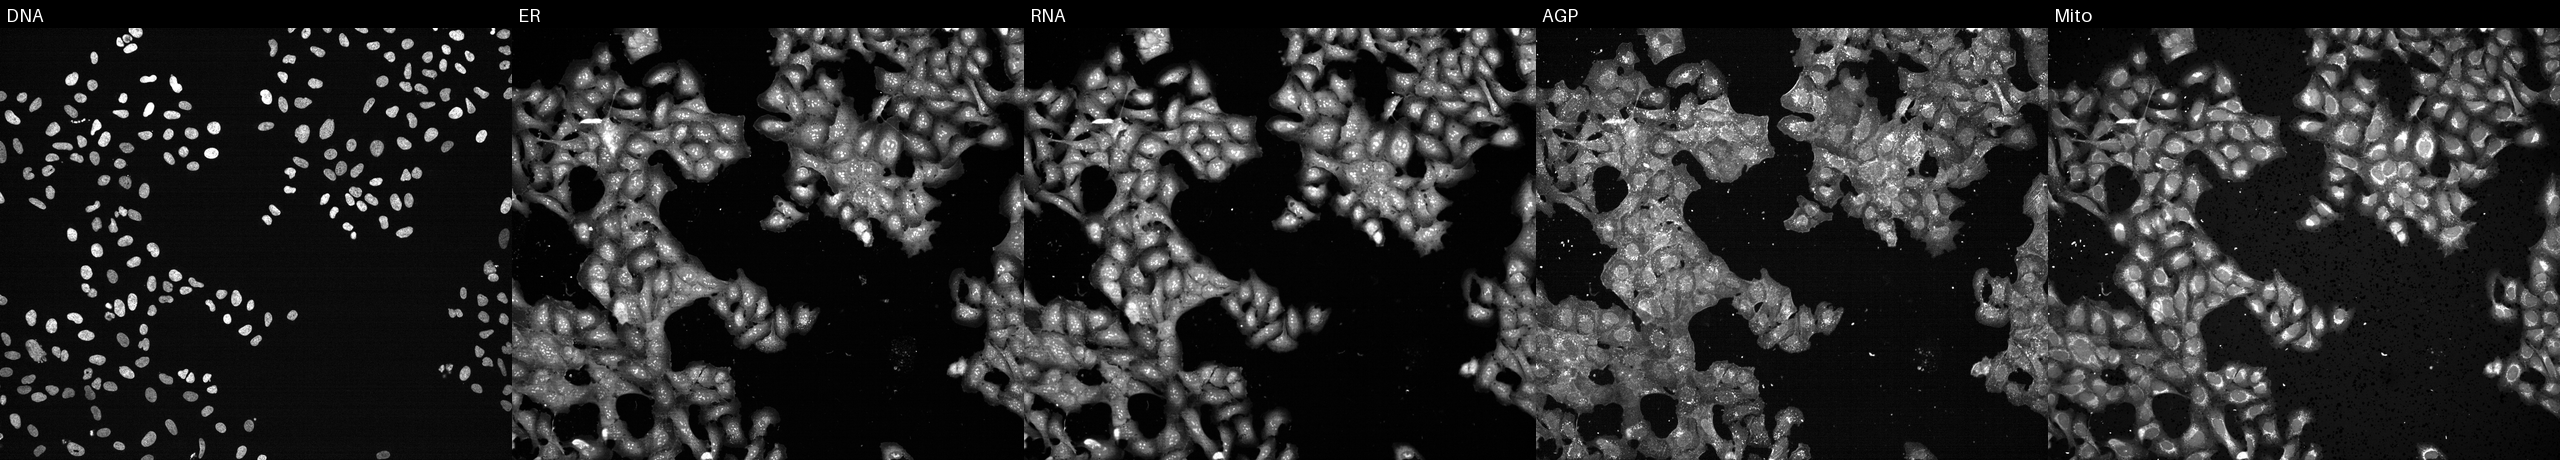
JUMP Cell Painting — CRISPR plate. U2OS cells exposed to the positive-control compound NVS-PAK1-1. Panels show, left to right, DNA (nuclei); ER (endoplasmic reticulum); RNA (nucleoli and cytoplasmic RNA); AGP (actin cytoskeleton, Golgi, and plasma membrane); Mito (mitochondria). Source 13, plate CP-CC9-R1-01, well N01.